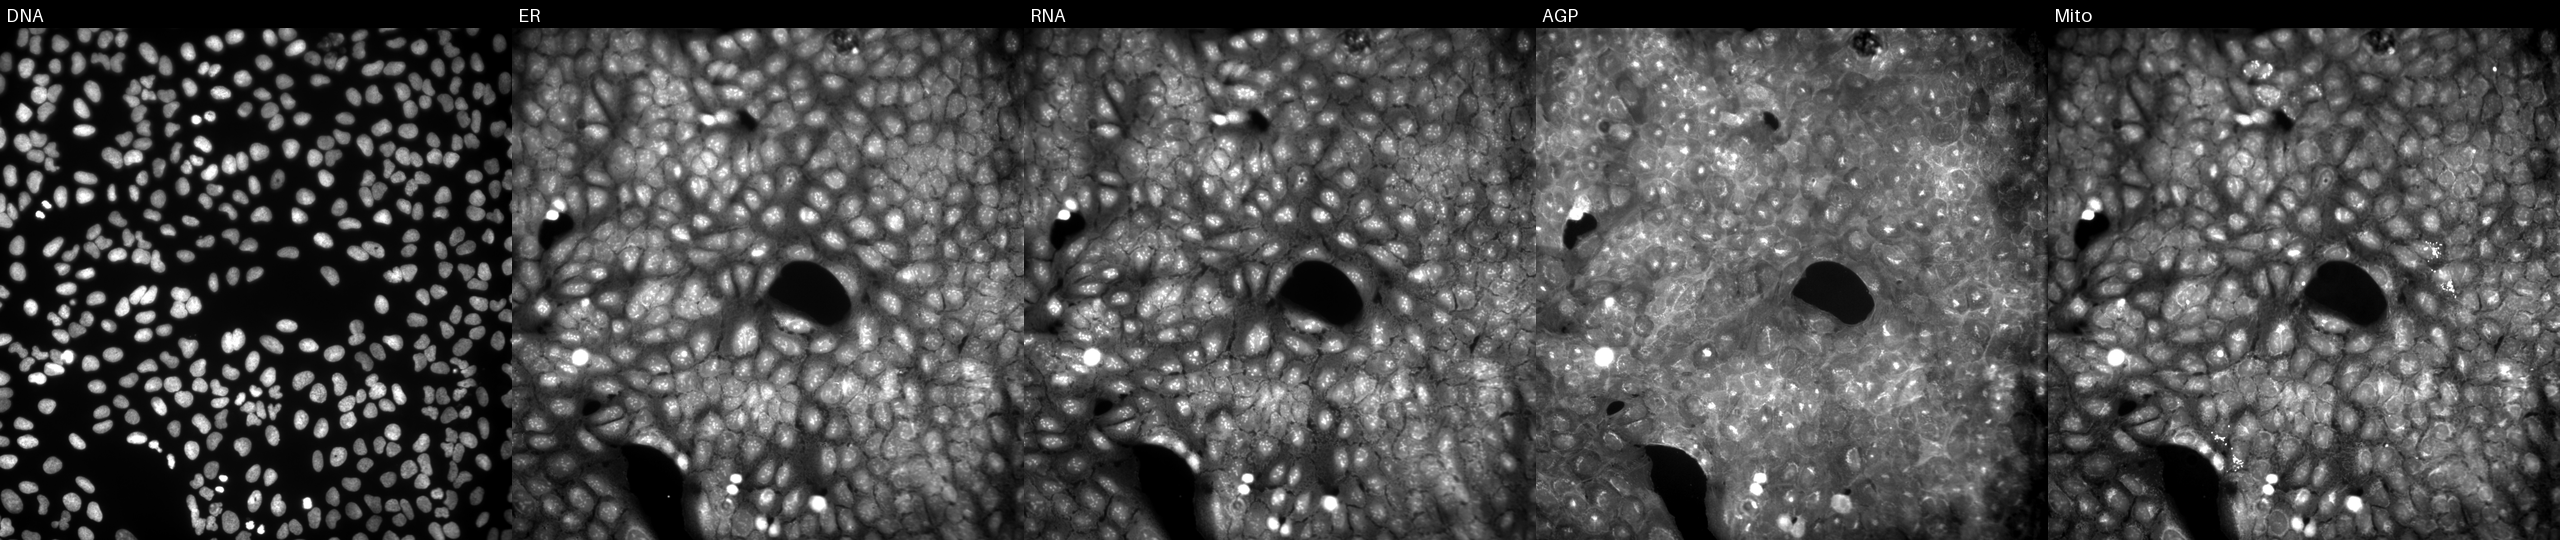
This image strip shows the five Cell Painting channels for a single field of U2OS cells treated with a small-molecule compound (InChIKey FFIPPNAYZWMCQE-UHFFFAOYSA-N) [SMILES: Cc1cc([N+](=O)[O-])nn1CC(=O)Nc1ccc(Cl)cc1C(=O)c1ccccc1]. From left to right: DNA (nuclei); ER (endoplasmic reticulum); RNA (nucleoli and cytoplasmic RNA); AGP (actin cytoskeleton, Golgi, and plasma membrane); Mito (mitochondria). Source 9, plate GR00003382, well W38.